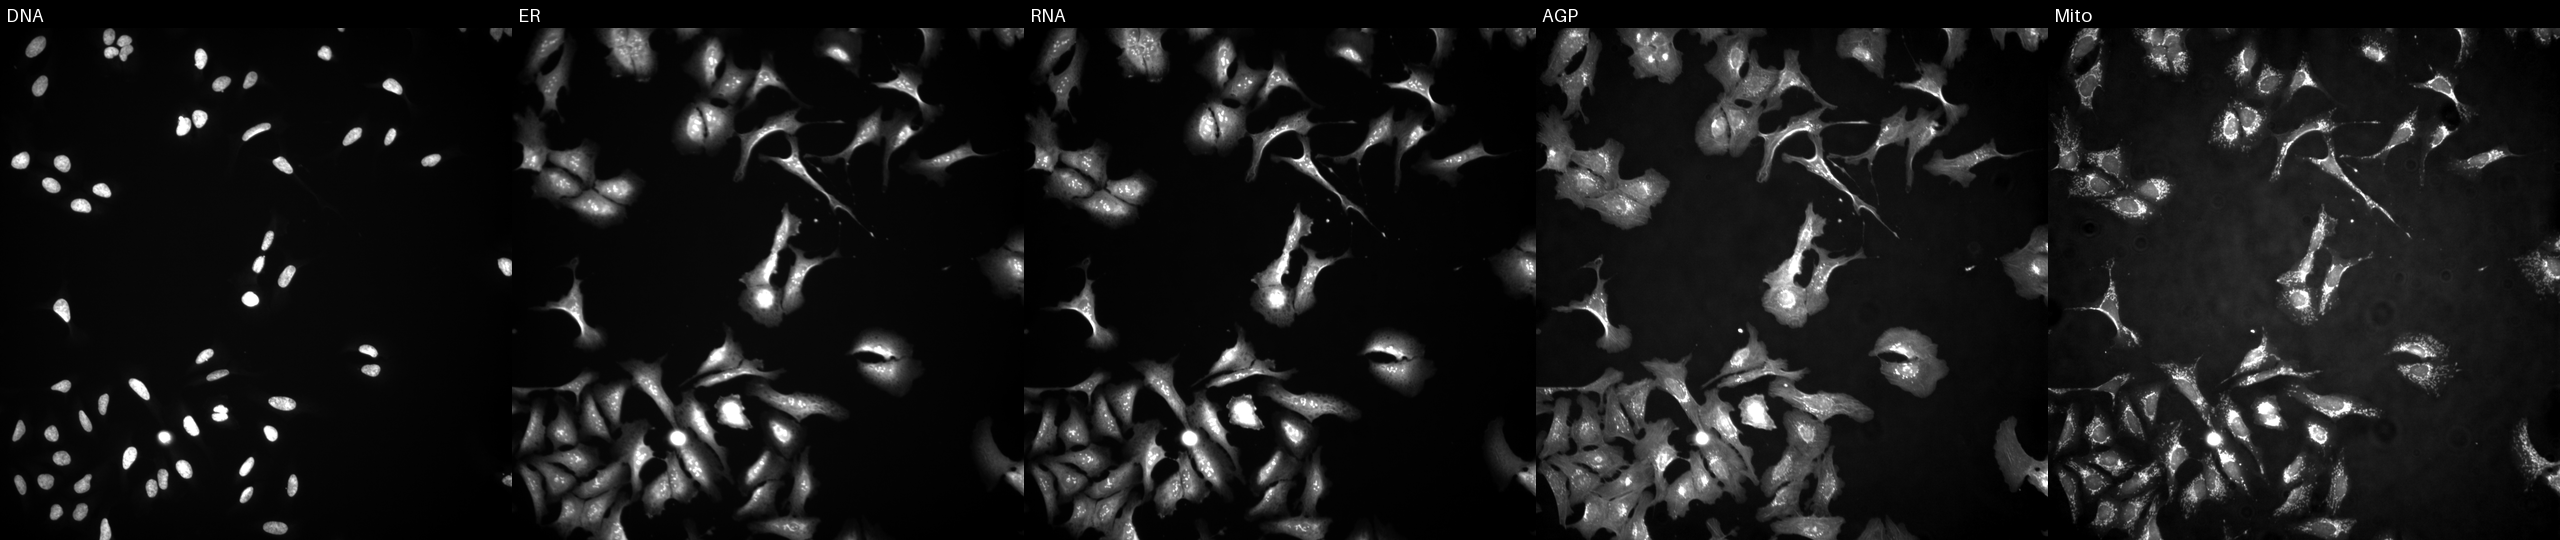
U2OS cells, Cell Painting assay, overexpressing DLX2 via ORF transduction (JUMP id JCP2022_905709). From left to right: DNA, ER, RNA, AGP, and Mito. Each panel is percentile-stretched 16-bit fluorescence. Source 4, plate BR00117035, well H03.